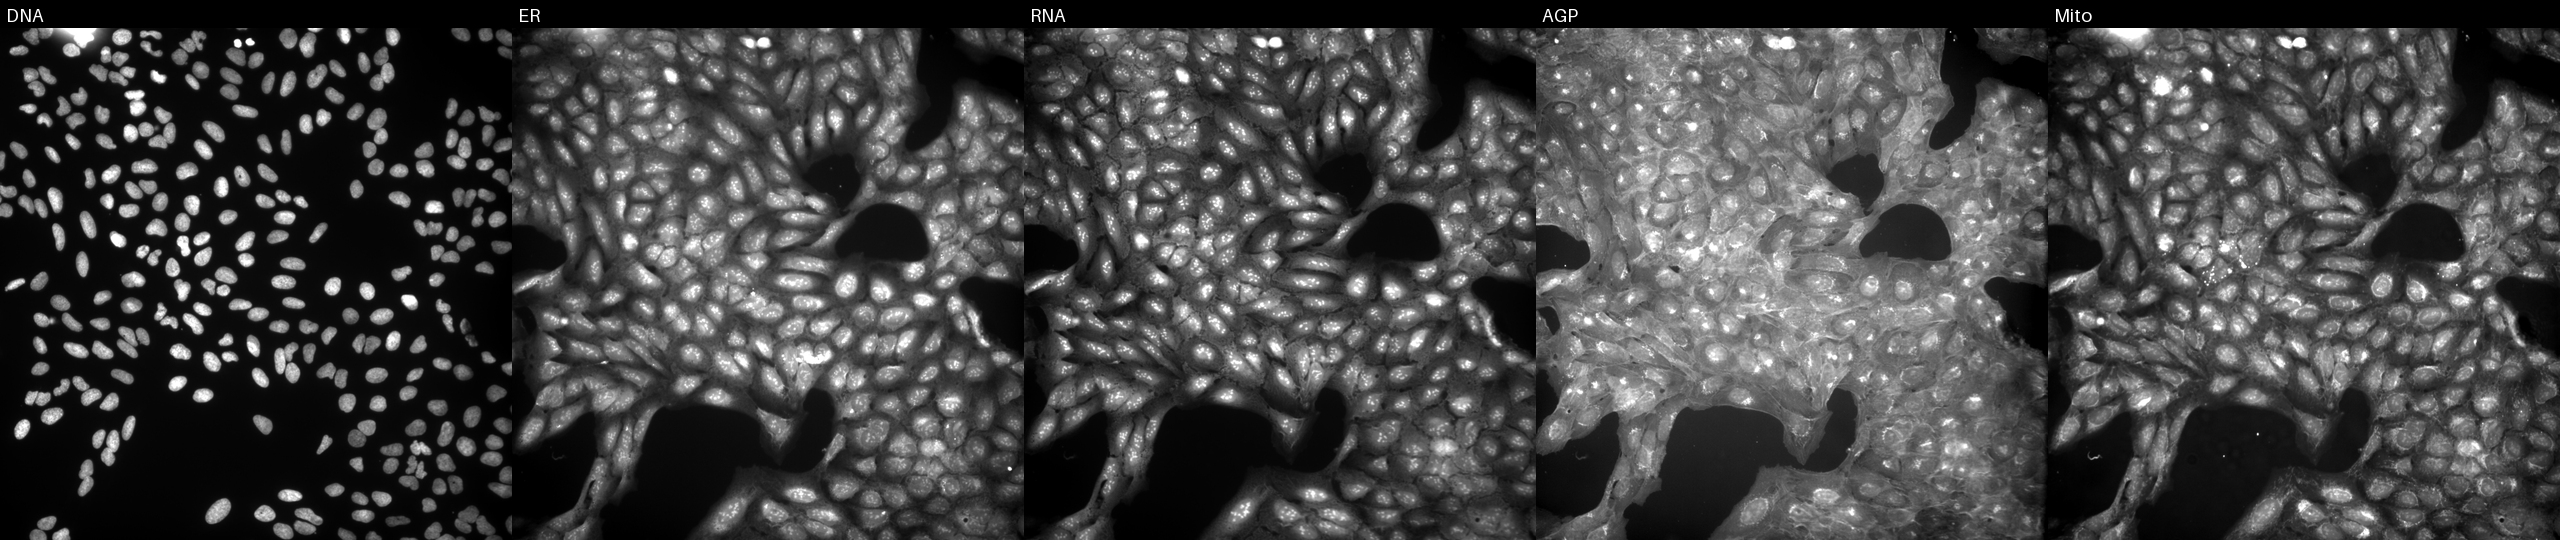
JUMP Cell Painting — COMPOUND plate. U2OS cells perturbed with a small-molecule compound (InChIKey DBUQWANJMOJQOT-UHFFFAOYSA-N) [SMILES: O=C(NN=c1cccc[nH]1)C(=O)NNS(=O)(=O)c1ccc(Cl)cc1] (JUMP id JCP2022_014901). The five panels, left to right, show DNA (nuclei); ER (endoplasmic reticulum); RNA (nucleoli and cytoplasmic RNA); AGP (actin cytoskeleton, Golgi, and plasma membrane); Mito (mitochondria).